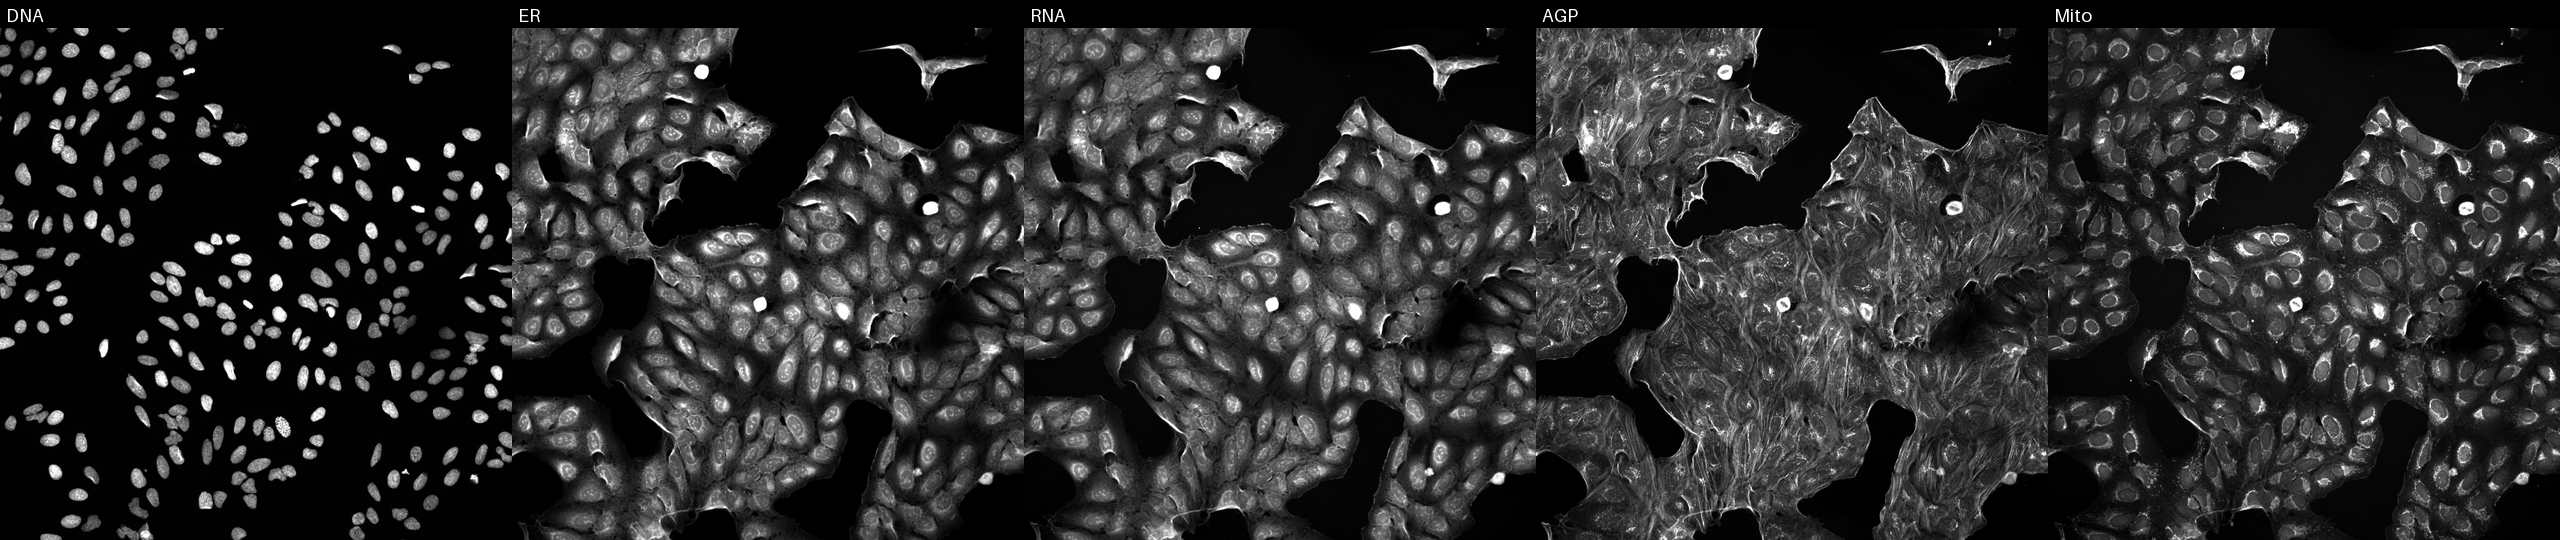
U2OS cells, Cell Painting assay, treated with a small-molecule compound (InChIKey DHMTURDWPRKSOA-UHFFFAOYSA-N). From left to right: Hoechst 33342, concanavalin A, SYTO 14, phalloidin and WGA, MitoTracker. Each panel is percentile-stretched 16-bit fluorescence.